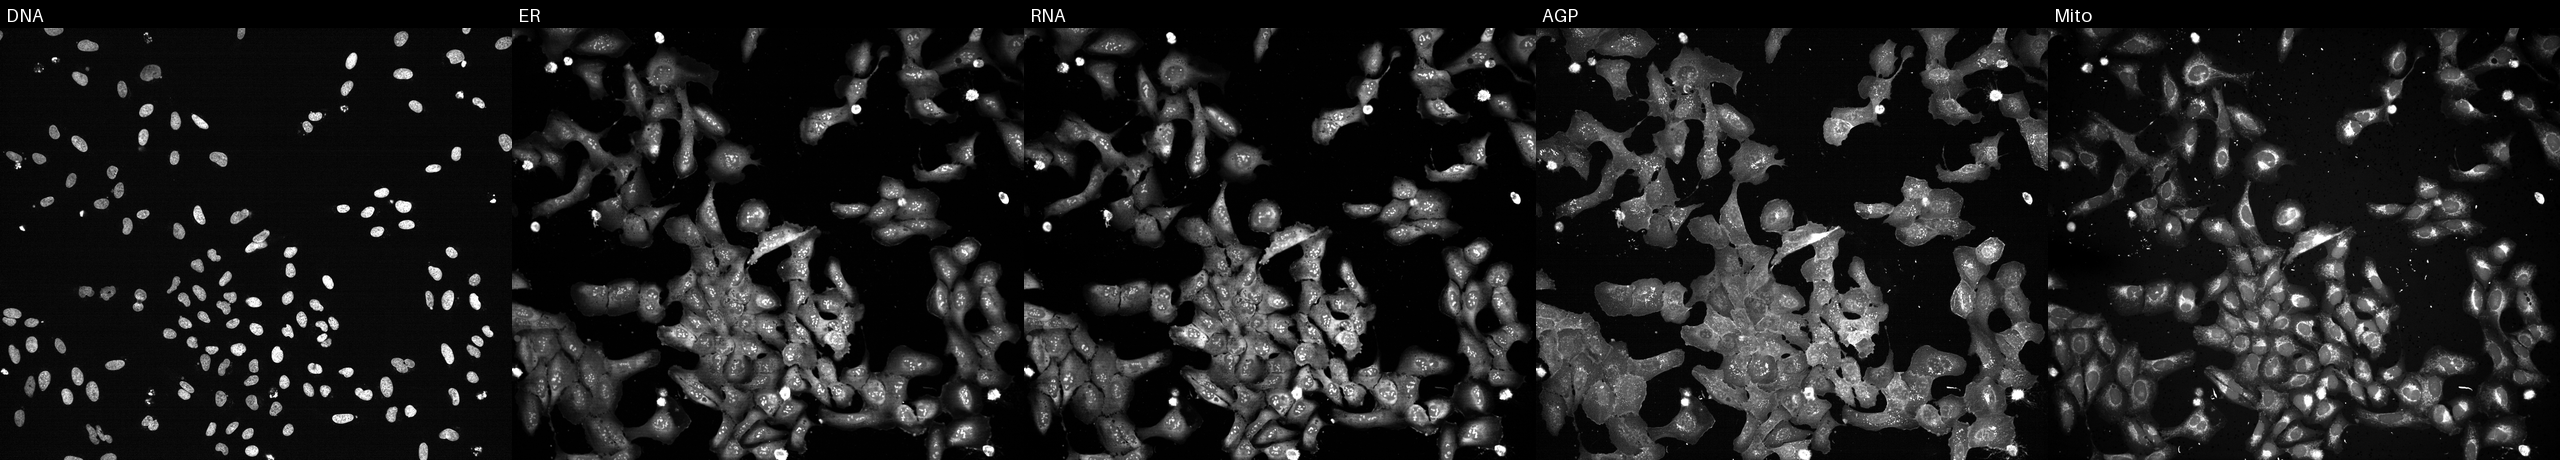
JUMP Cell Painting — CRISPR plate. U2OS cells following CRISPR knockout of POLR2G (JUMP id JCP2022_805348). From left to right: DNA (nuclei); ER (endoplasmic reticulum); RNA (nucleoli and cytoplasmic RNA); AGP (actin cytoskeleton, Golgi, and plasma membrane); Mito (mitochondria). Source 13, plate CP-CC9-R5-01, well G08.